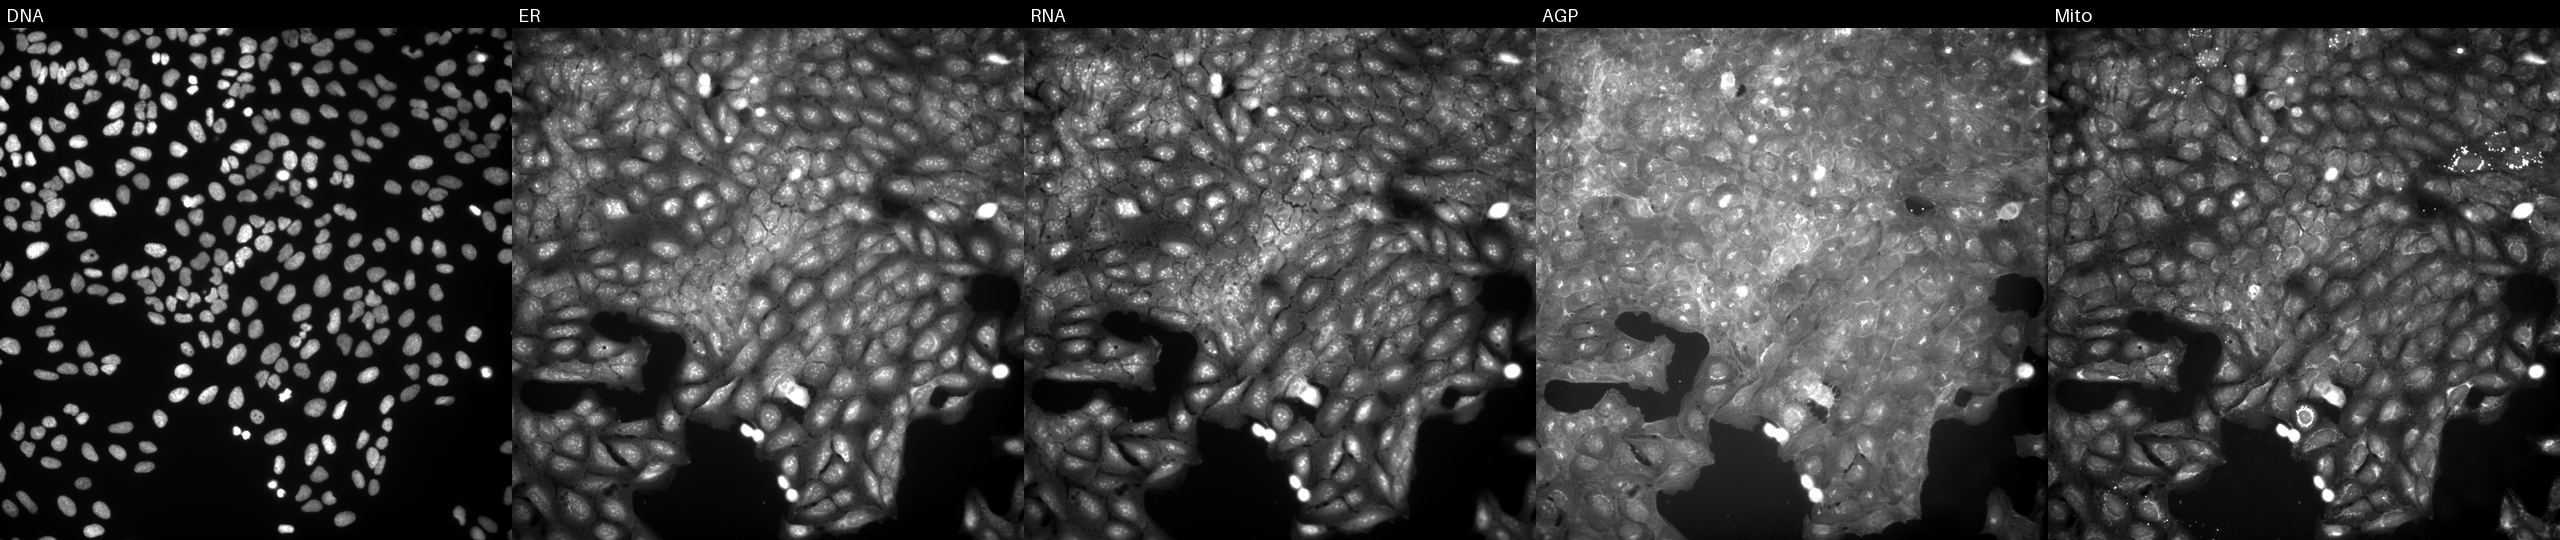
This image strip shows the five Cell Painting channels for a single field of U2OS cells exposed to a small-molecule compound (InChIKey SJAVSGRPTJXTFR-UHFFFAOYSA-N). Panels show, left to right, DNA, ER, RNA, AGP, and Mito. Source 9, plate GR00003381, well N33.